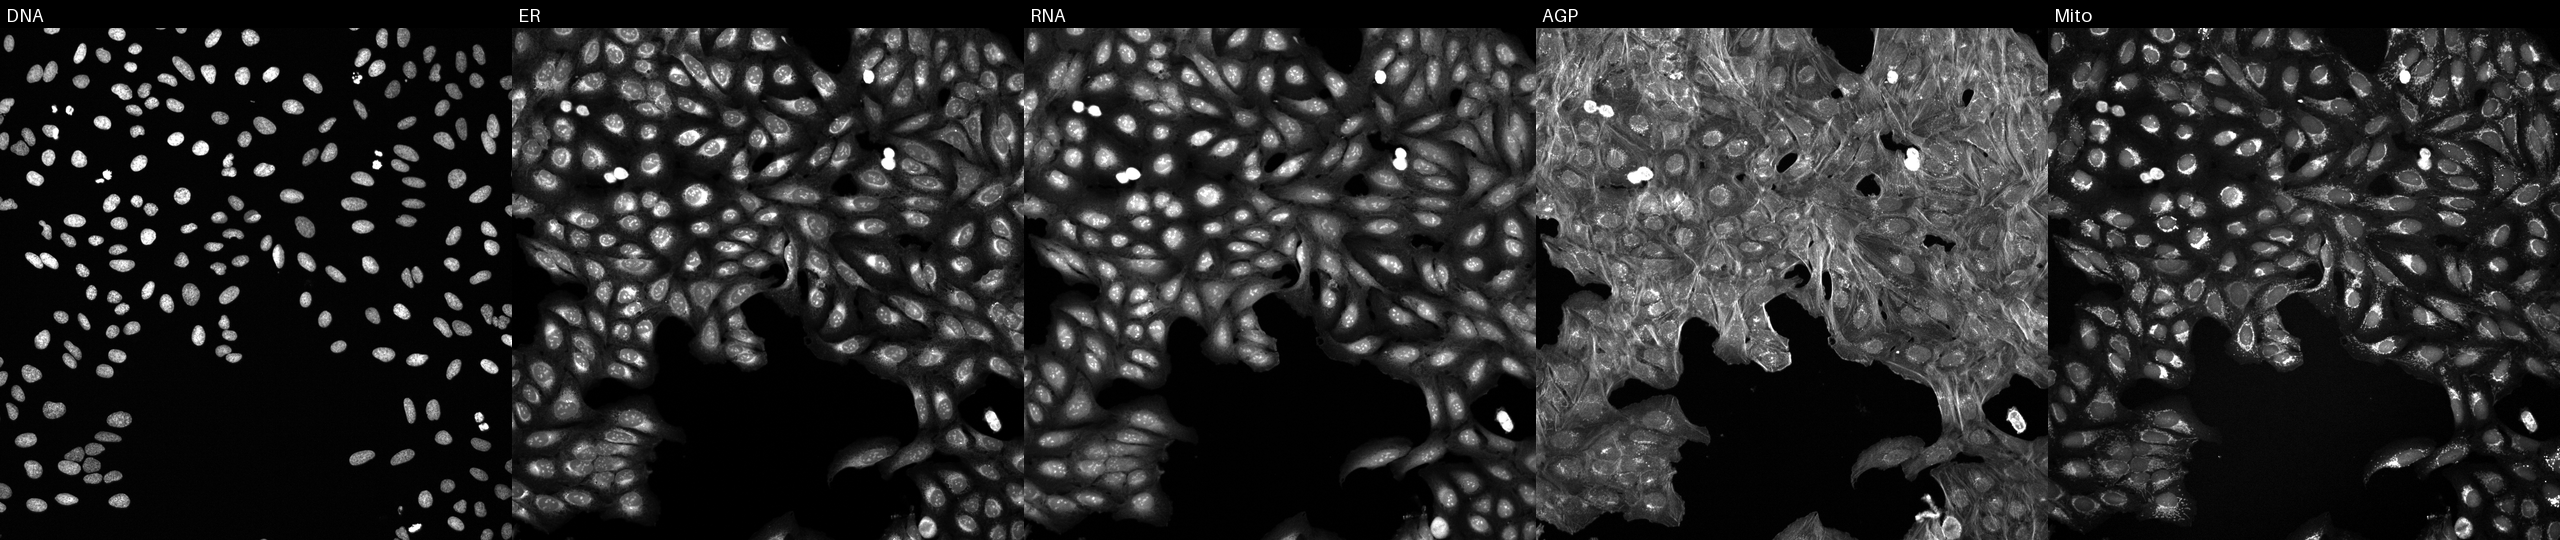
U2OS cells, Cell Painting assay, exposed to a small-molecule compound (InChIKey NCEXYHBECQHGNR-UHFFFAOYSA-N) (JUMP id JCP2022_058046). From left to right: Hoechst 33342, concanavalin A, SYTO 14, phalloidin and WGA, MitoTracker. Each panel is percentile-stretched 16-bit fluorescence. Source 6, plate 110000294901, well C04.